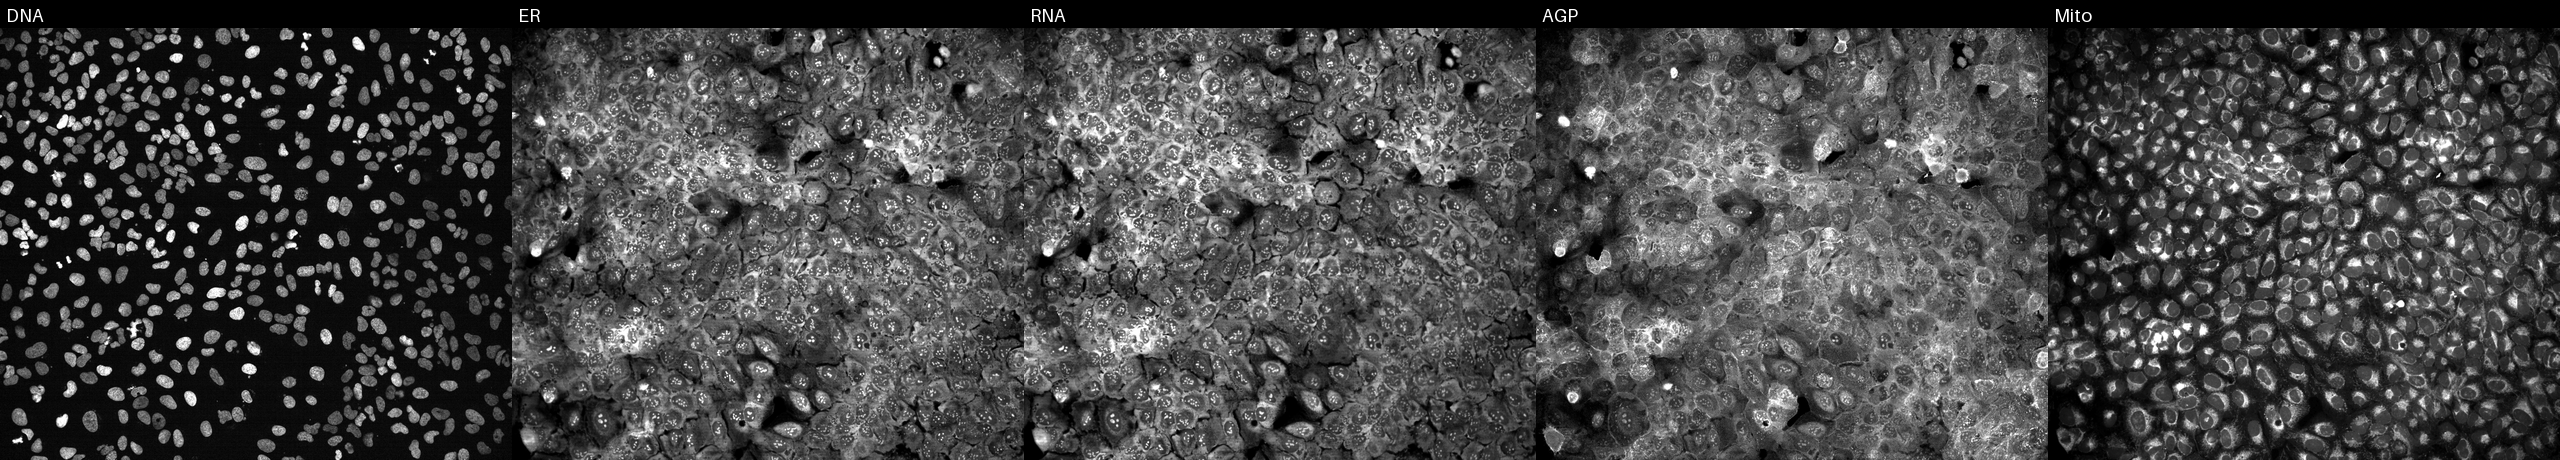
This image strip shows the five Cell Painting channels for a single field of U2OS cells with LSS knocked out by CRISPR (JUMP id JCP2022_803922). Panels show, left to right, Hoechst 33342, concanavalin A, SYTO 14, phalloidin and WGA, MitoTracker.